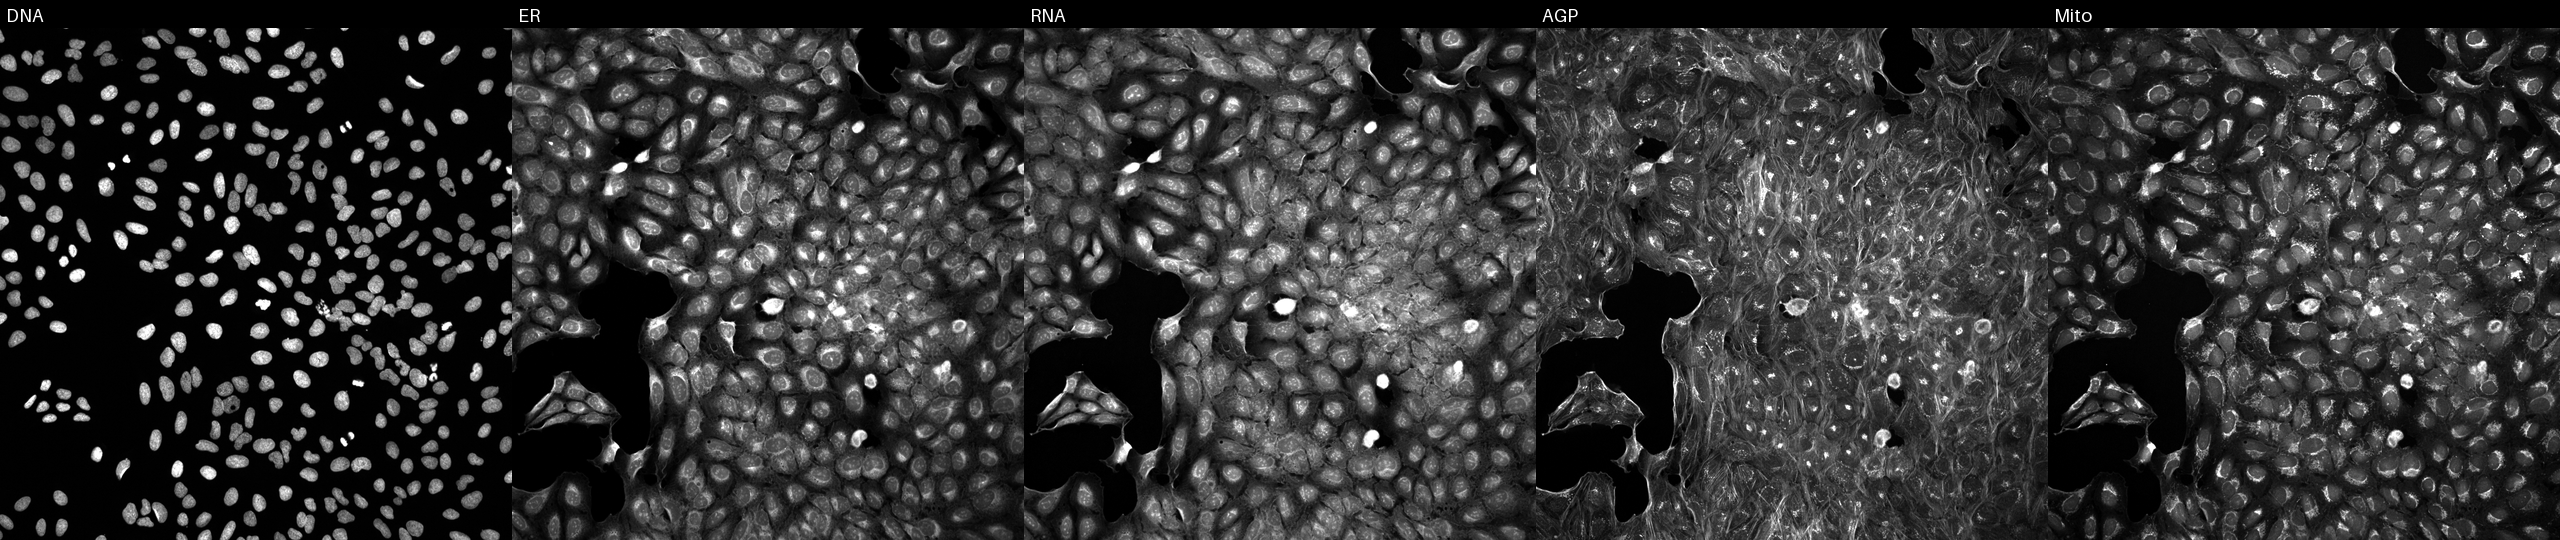
High-content fluorescence microscopy (Cell Painting). Cell line: U2OS. Perturbation: perturbed with a small-molecule compound (InChIKey KFAKESMKRPNZTM-UHFFFAOYSA-N). Channels (left→right): DNA (nuclei); ER (endoplasmic reticulum); RNA (nucleoli and cytoplasmic RNA); AGP (actin cytoskeleton, Golgi, and plasma membrane); Mito (mitochondria). Source 5, plate ACPJUM012, well C23.